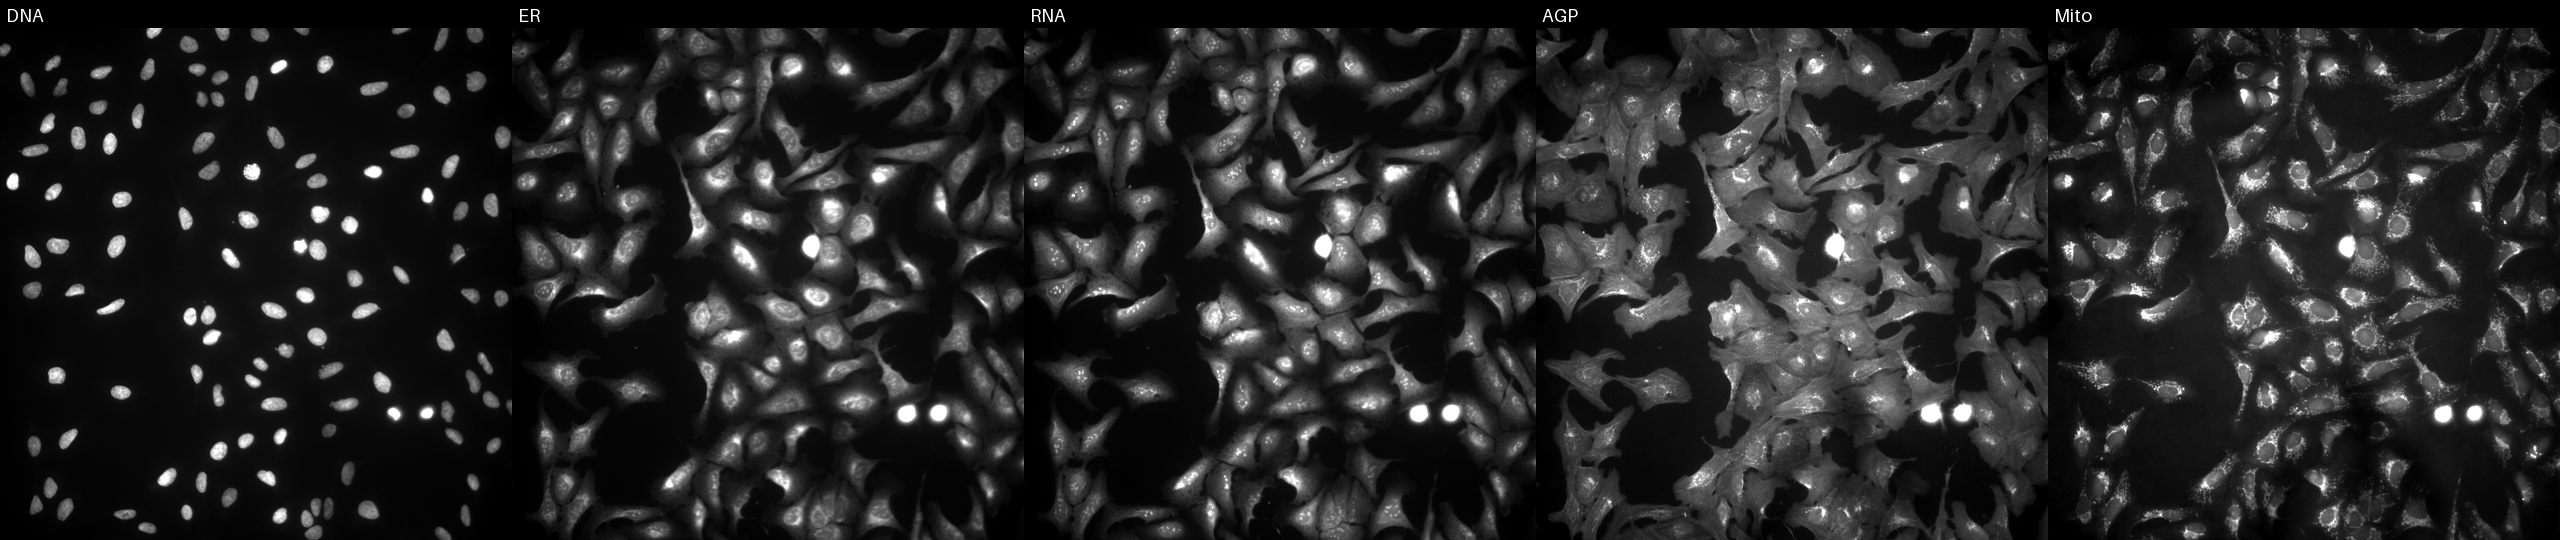
This image strip shows the five Cell Painting channels for a single field of U2OS cells with NXPE3 overexpressed (ORF). The five panels, left to right, show DNA (nuclei); ER (endoplasmic reticulum); RNA (nucleoli and cytoplasmic RNA); AGP (actin cytoskeleton, Golgi, and plasma membrane); Mito (mitochondria).